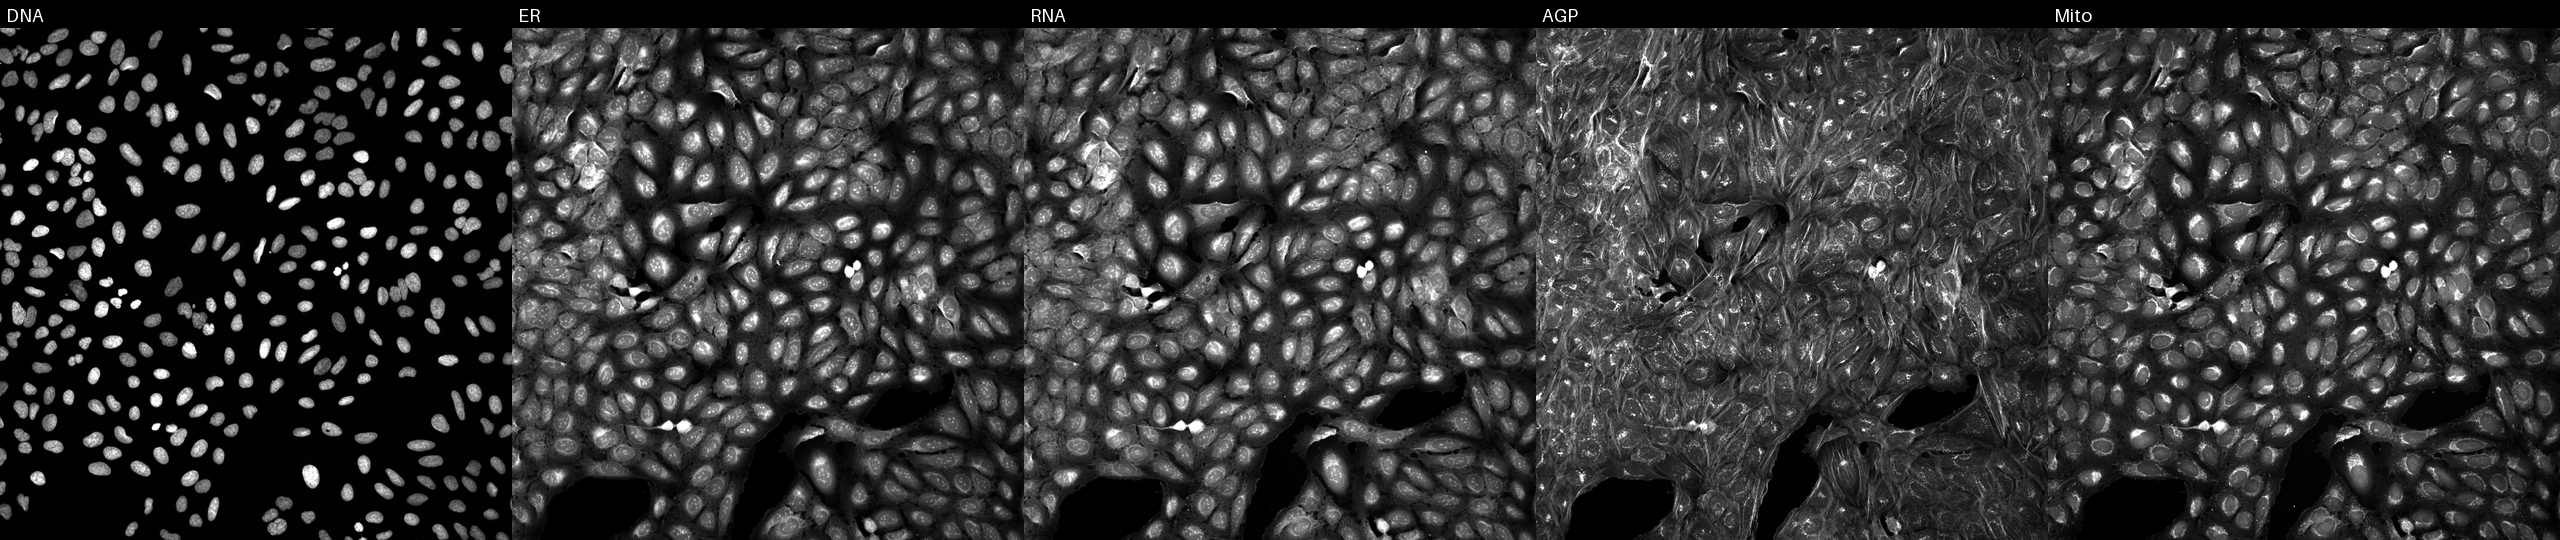
This image strip shows the five Cell Painting channels for a single field of U2OS cells perturbed with a small-molecule compound (InChIKey PFUJMBXTPUXLHG-UHFFFAOYSA-N). From left to right: DNA (nuclei); ER (endoplasmic reticulum); RNA (nucleoli and cytoplasmic RNA); AGP (actin cytoskeleton, Golgi, and plasma membrane); Mito (mitochondria).